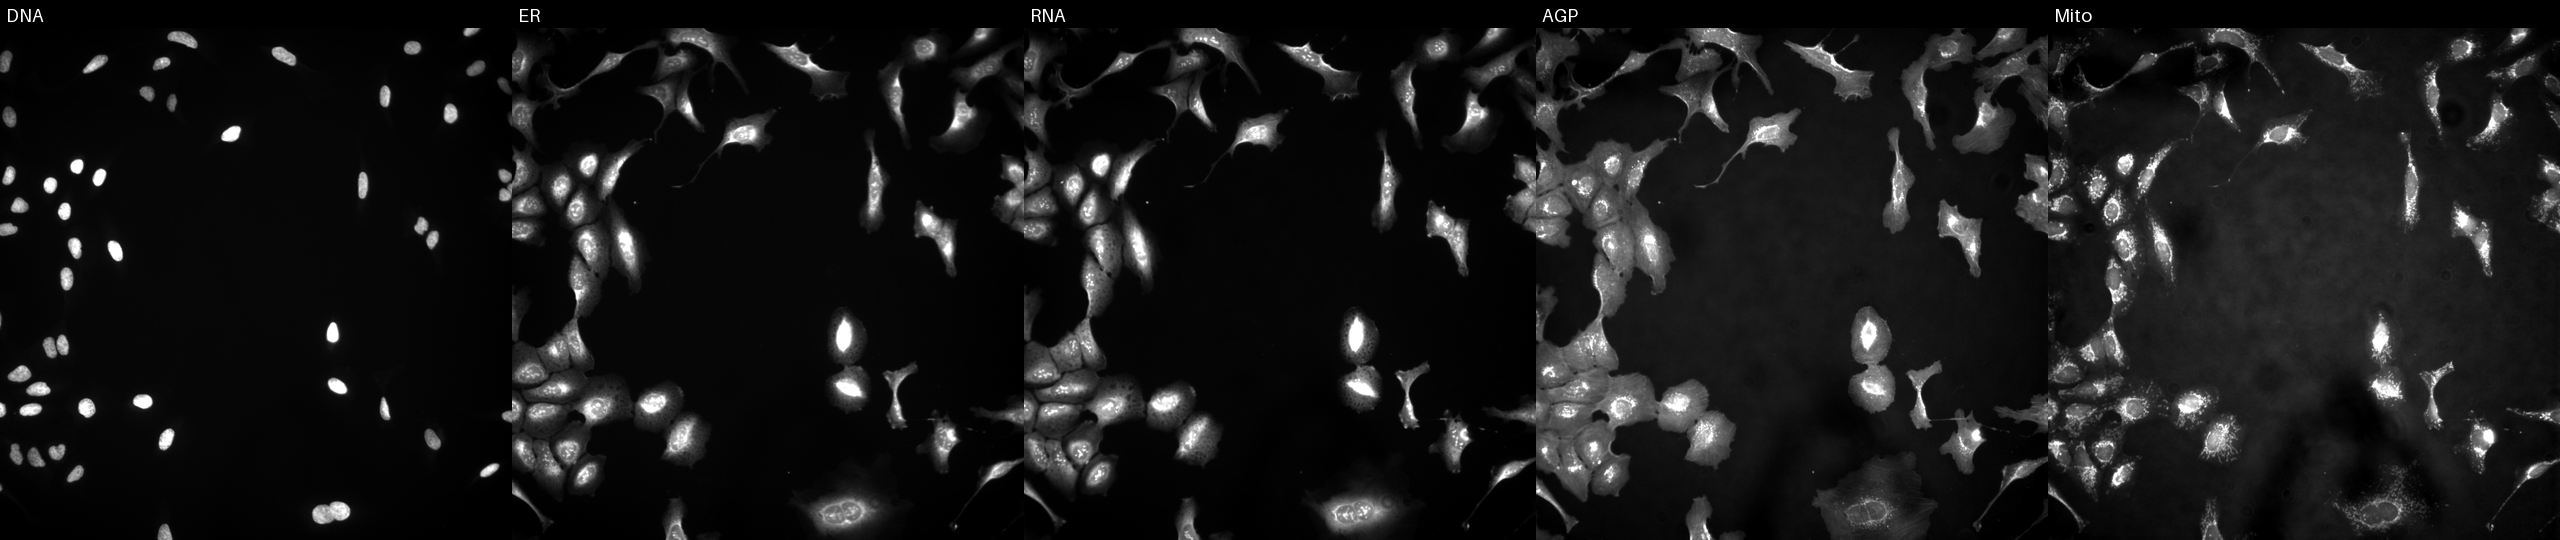
U2OS cells, Cell Painting assay, with ZSCAN16 overexpressed (ORF). Panels show, left to right, DNA, ER, RNA, AGP, and Mito. Each panel is percentile-stretched 16-bit fluorescence.